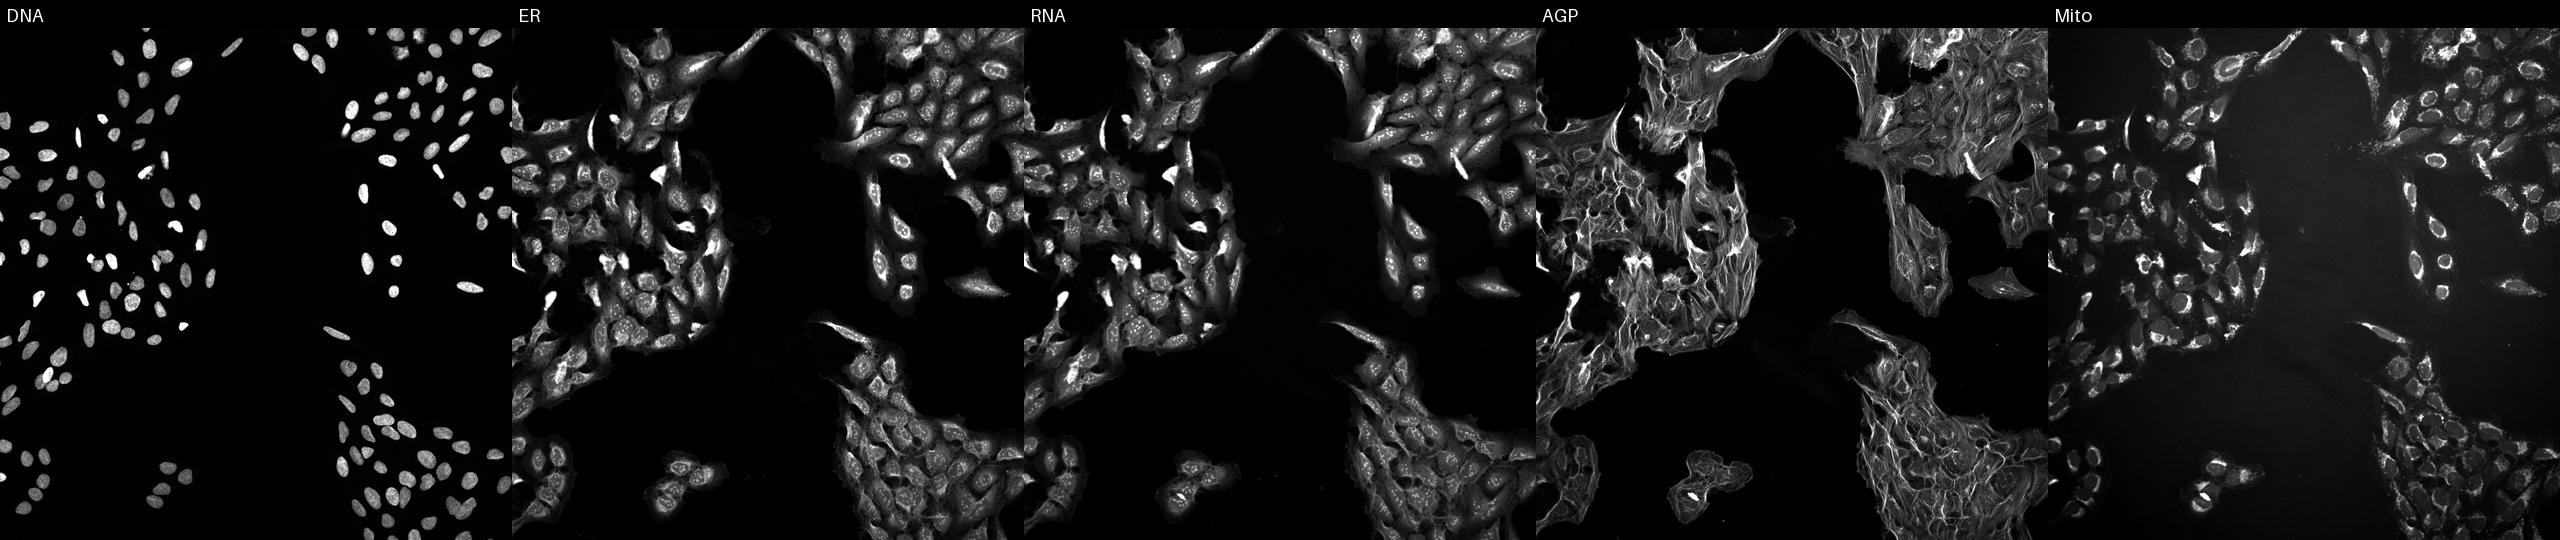
This image strip shows the five Cell Painting channels for a single field of U2OS cells treated with DMSO vehicle only (negative control). Channels (left→right): DNA (nuclei); ER (endoplasmic reticulum); RNA (nucleoli and cytoplasmic RNA); AGP (actin cytoskeleton, Golgi, and plasma membrane); Mito (mitochondria).